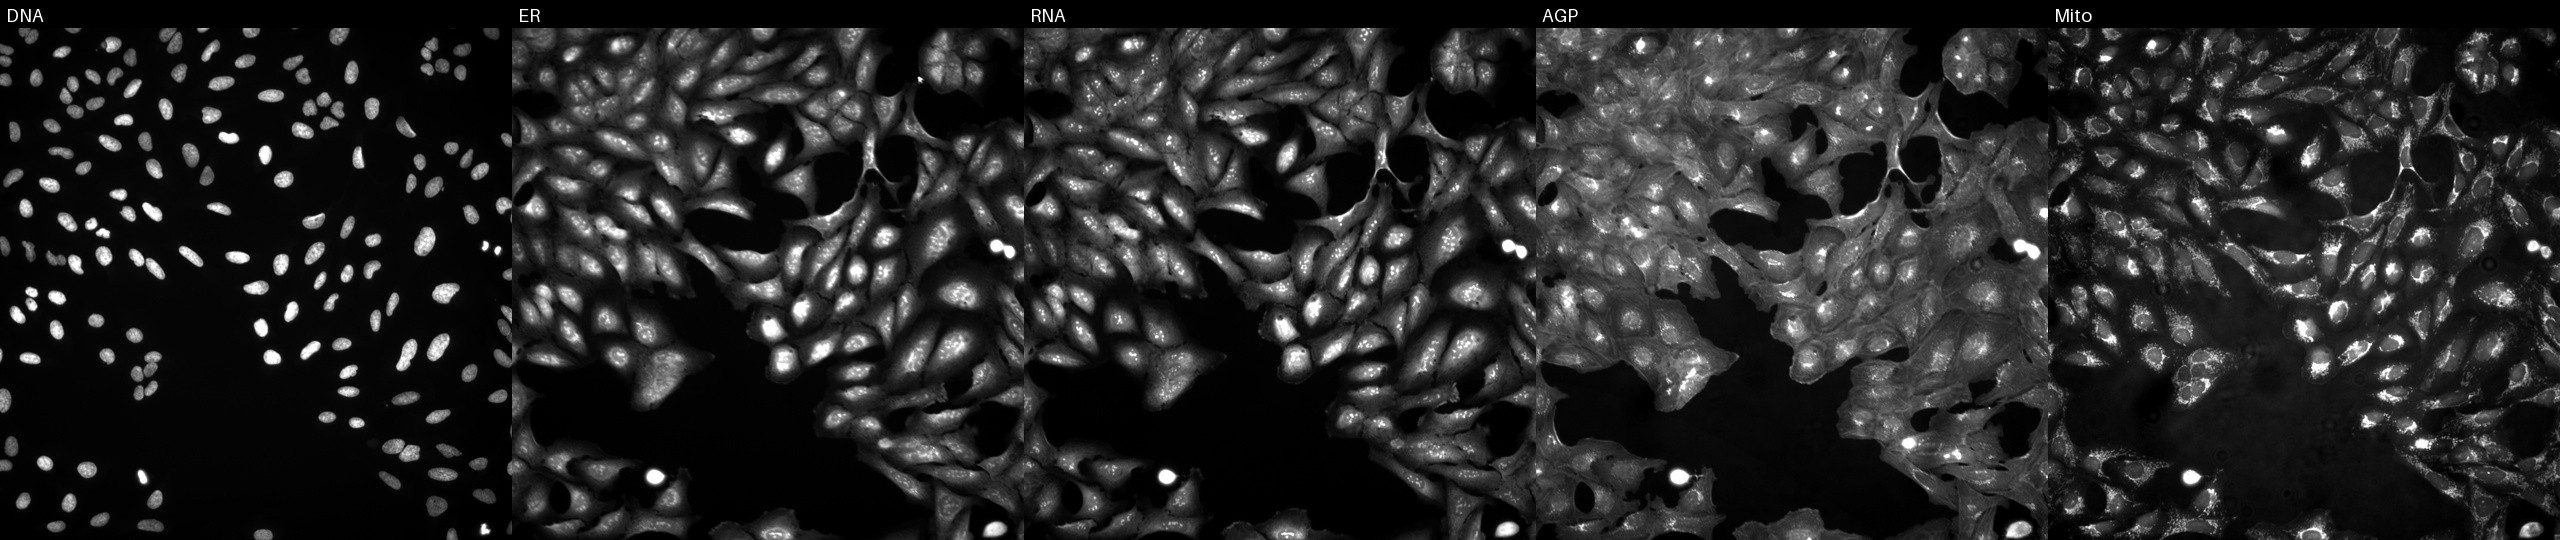
High-content fluorescence microscopy (Cell Painting). Cell line: U2OS. Perturbation: in an empty control well (no perturbation) (JUMP id JCP2022_999999). Panels show, left to right, DNA, ER, RNA, AGP, and Mito.